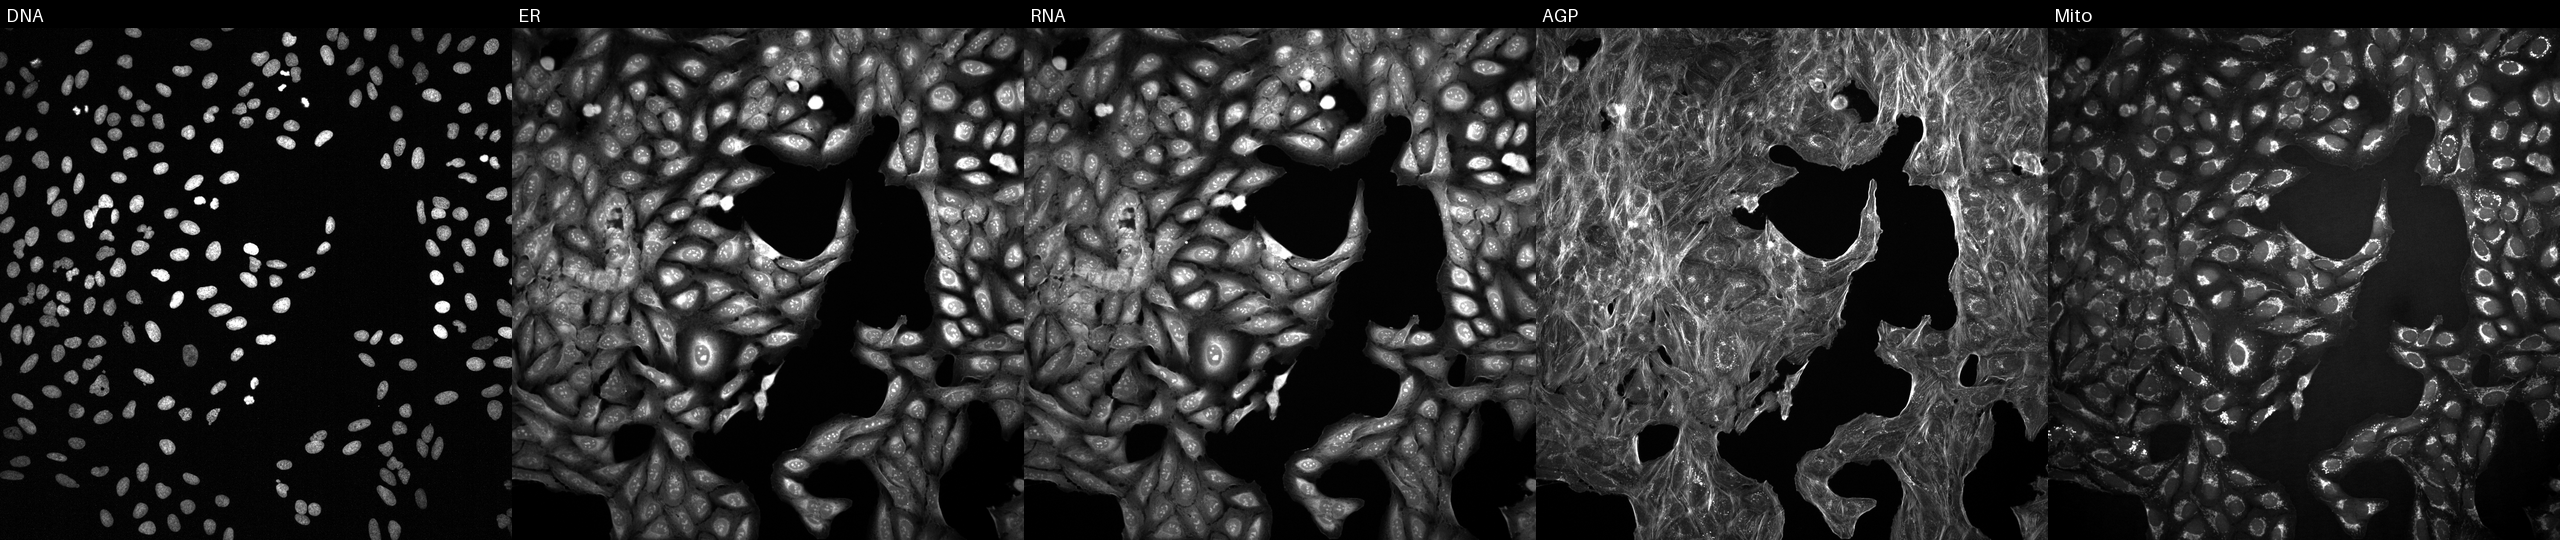
Five-channel Cell Painting image of U2OS cells exposed to a small-molecule compound (InChIKey NSASFTWHEGFDGZ-UHFFFAOYSA-N) [SMILES: CCCOC(=O)c1cccc(N=c2c(C(=O)OCC)c[nH]c3ccc(C(=O)OC)cc23)c1] (JUMP id JCP2022_060982). Channels (left→right): DNA (nuclei); ER (endoplasmic reticulum); RNA (nucleoli and cytoplasmic RNA); AGP (actin cytoskeleton, Golgi, and plasma membrane); Mito (mitochondria).